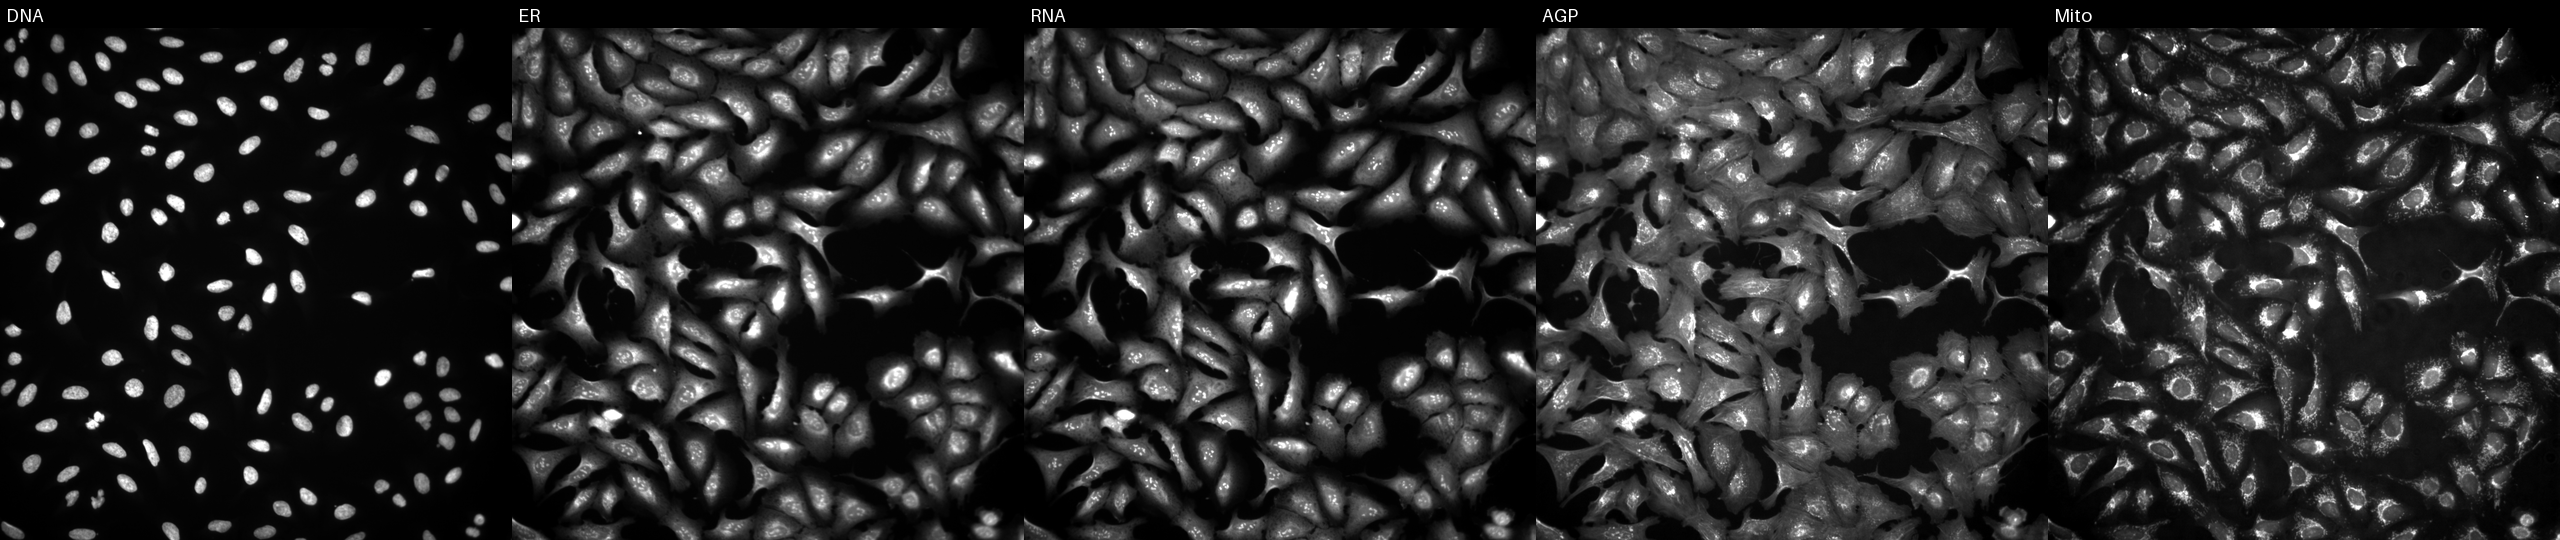
U2OS cells, Cell Painting assay, in an empty control well (no perturbation) (JUMP id JCP2022_999999). From left to right: DNA (nuclei); ER (endoplasmic reticulum); RNA (nucleoli and cytoplasmic RNA); AGP (actin cytoskeleton, Golgi, and plasma membrane); Mito (mitochondria). Each panel is percentile-stretched 16-bit fluorescence.